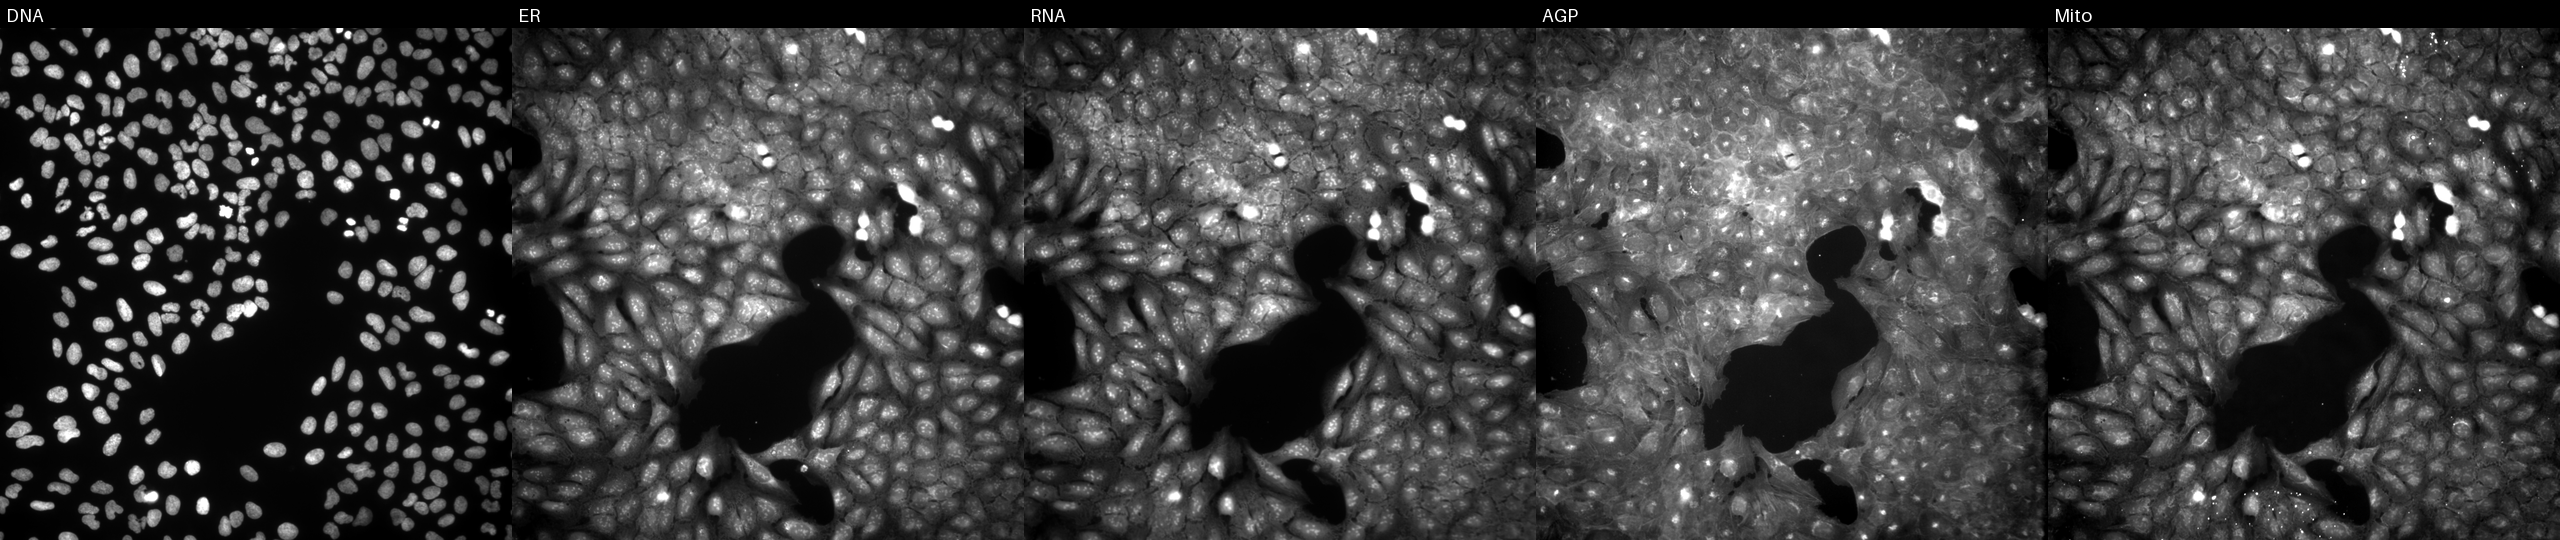
High-content fluorescence microscopy (Cell Painting). Cell line: U2OS. Perturbation: treated with a small-molecule compound (InChIKey ZMYXXEWSYDZXHU-UHFFFAOYSA-N) [SMILES: CCOC(=O)c1cccc(NC(=O)C(C)N2C(=O)c3ccccc3C2=O)c1]. Panels show, left to right, DNA (nuclei); ER (endoplasmic reticulum); RNA (nucleoli and cytoplasmic RNA); AGP (actin cytoskeleton, Golgi, and plasma membrane); Mito (mitochondria).